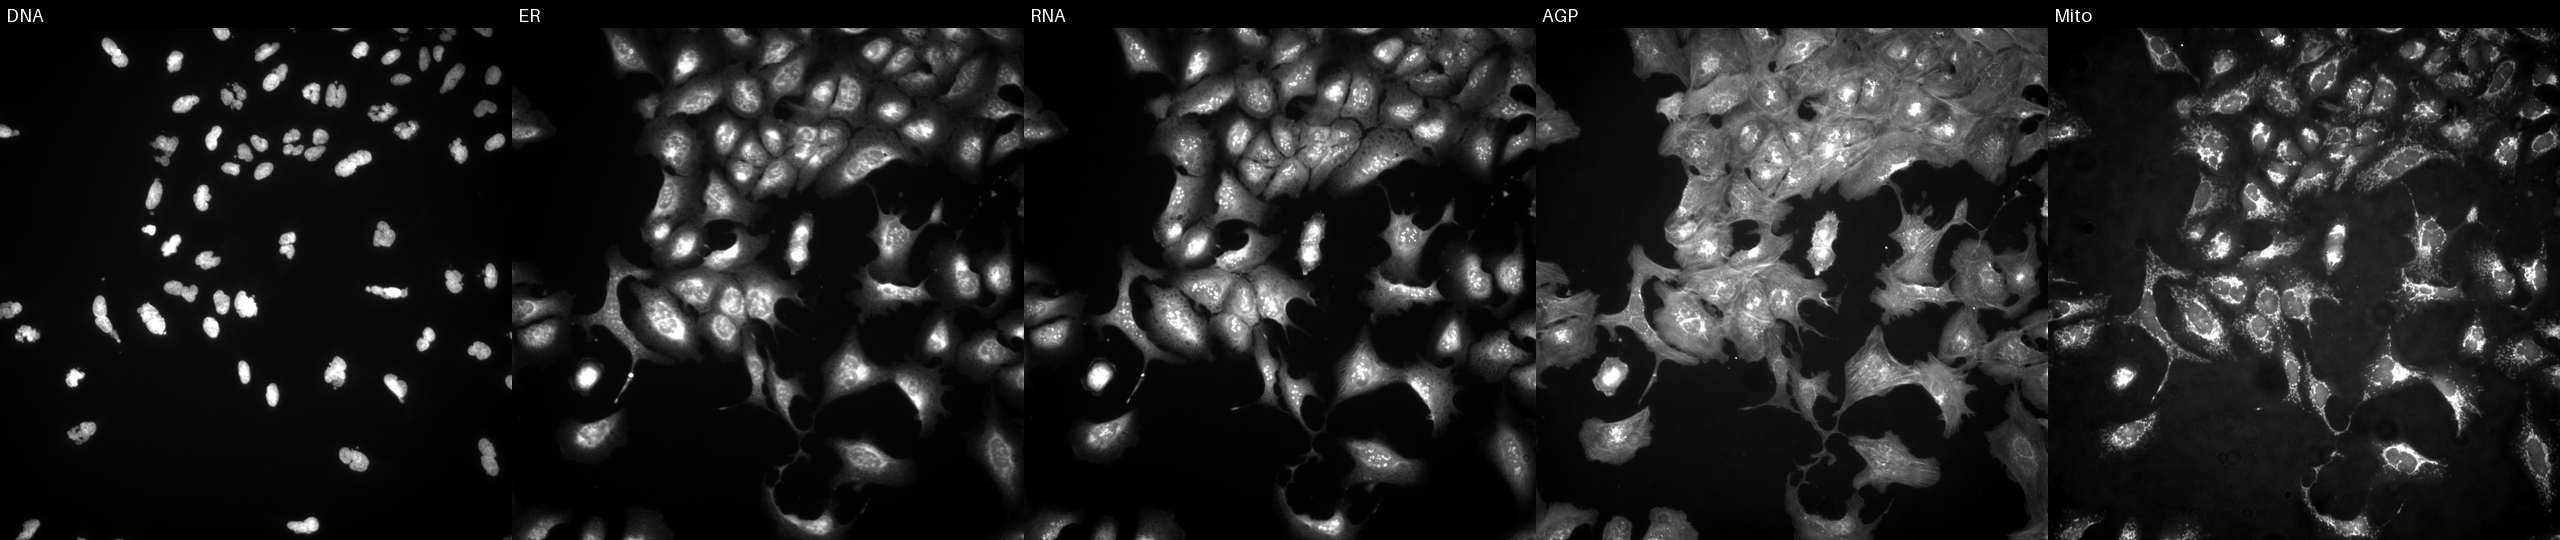
Five-channel Cell Painting image of U2OS cells exposed to the positive-control compound LY2109761. Channels (left→right): DNA, ER, RNA, AGP, and Mito.